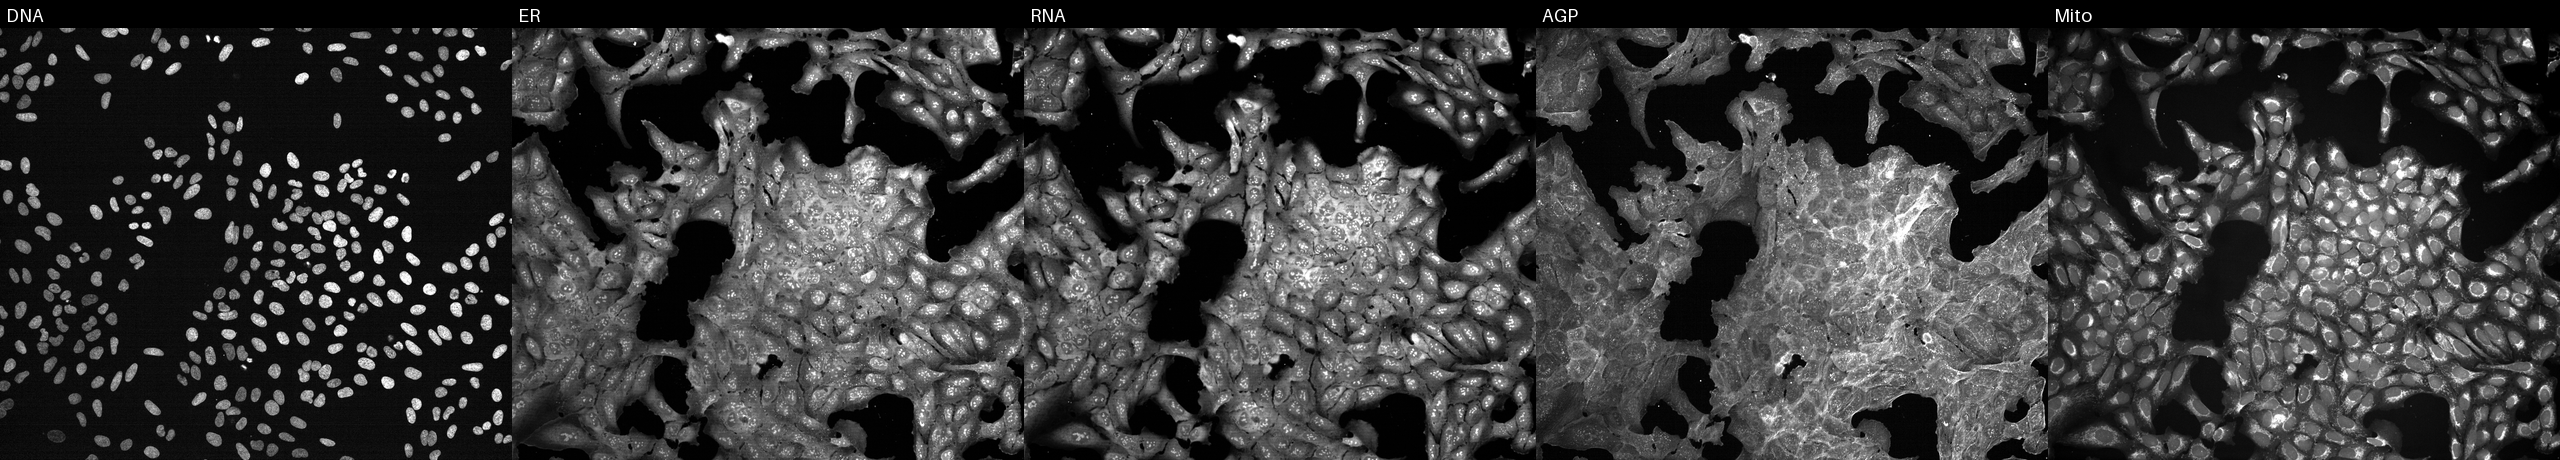
High-content fluorescence microscopy (Cell Painting). Cell line: U2OS. Perturbation: exposed to a small-molecule compound (JUMP id JCP2022_022359). From left to right: DNA, ER, RNA, AGP, and Mito. Source 7, plate CP3-SC1-25, well I04.